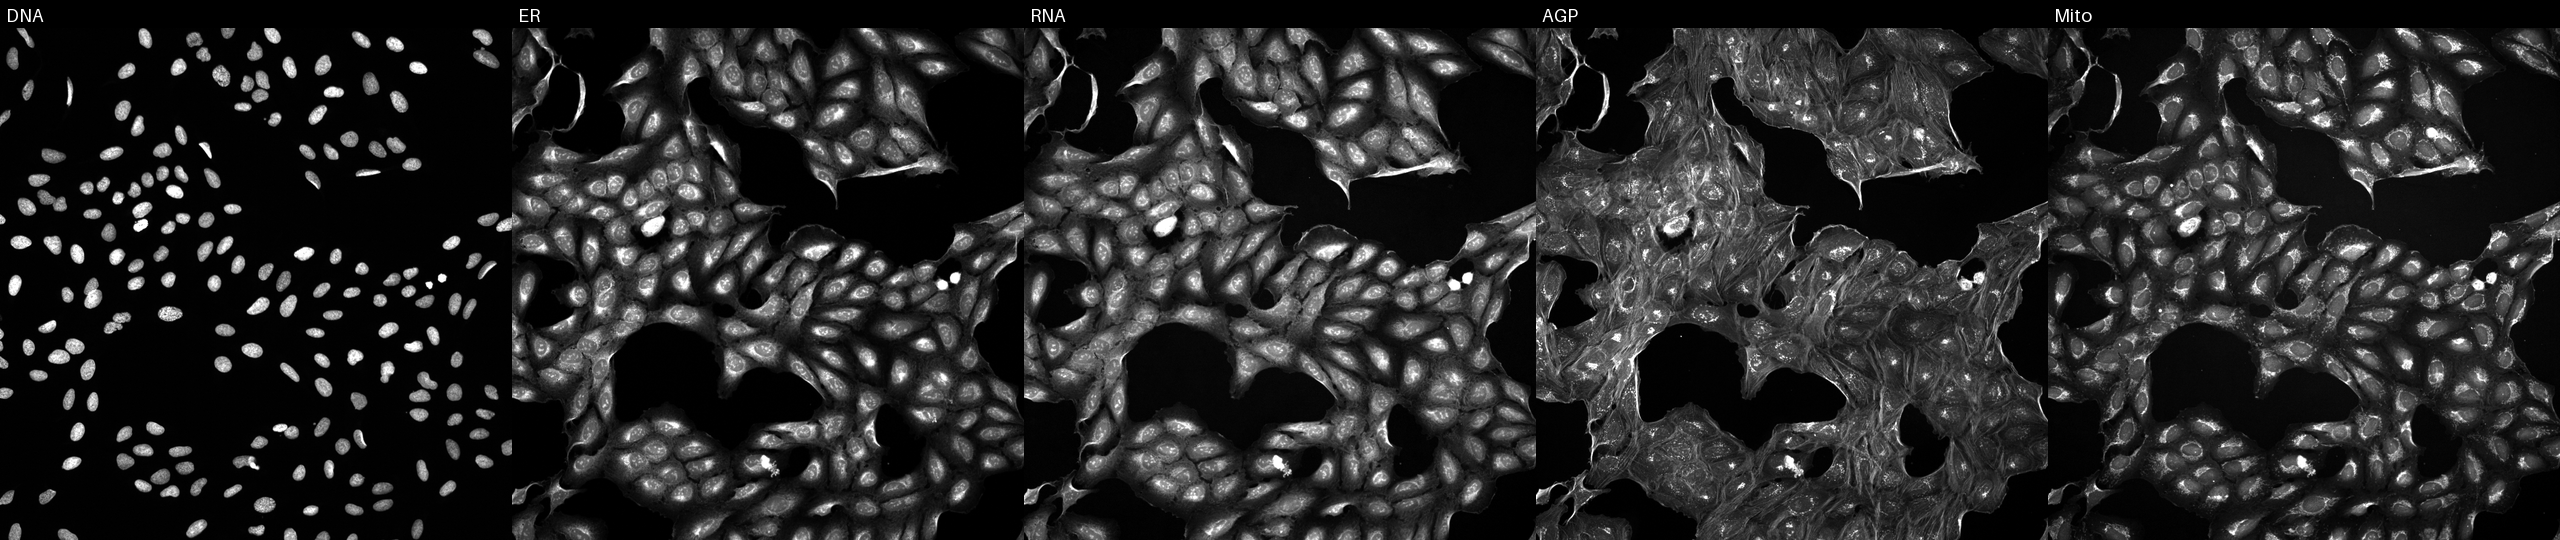
U2OS cells, Cell Painting assay, treated with a small-molecule compound (InChIKey WPEWQEMJFLWMLV-UHFFFAOYSA-N) (JUMP id JCP2022_100264). From left to right: DNA, ER, RNA, AGP, and Mito. Each panel is percentile-stretched 16-bit fluorescence. Source 5, plate ACPJUM032, well A07.